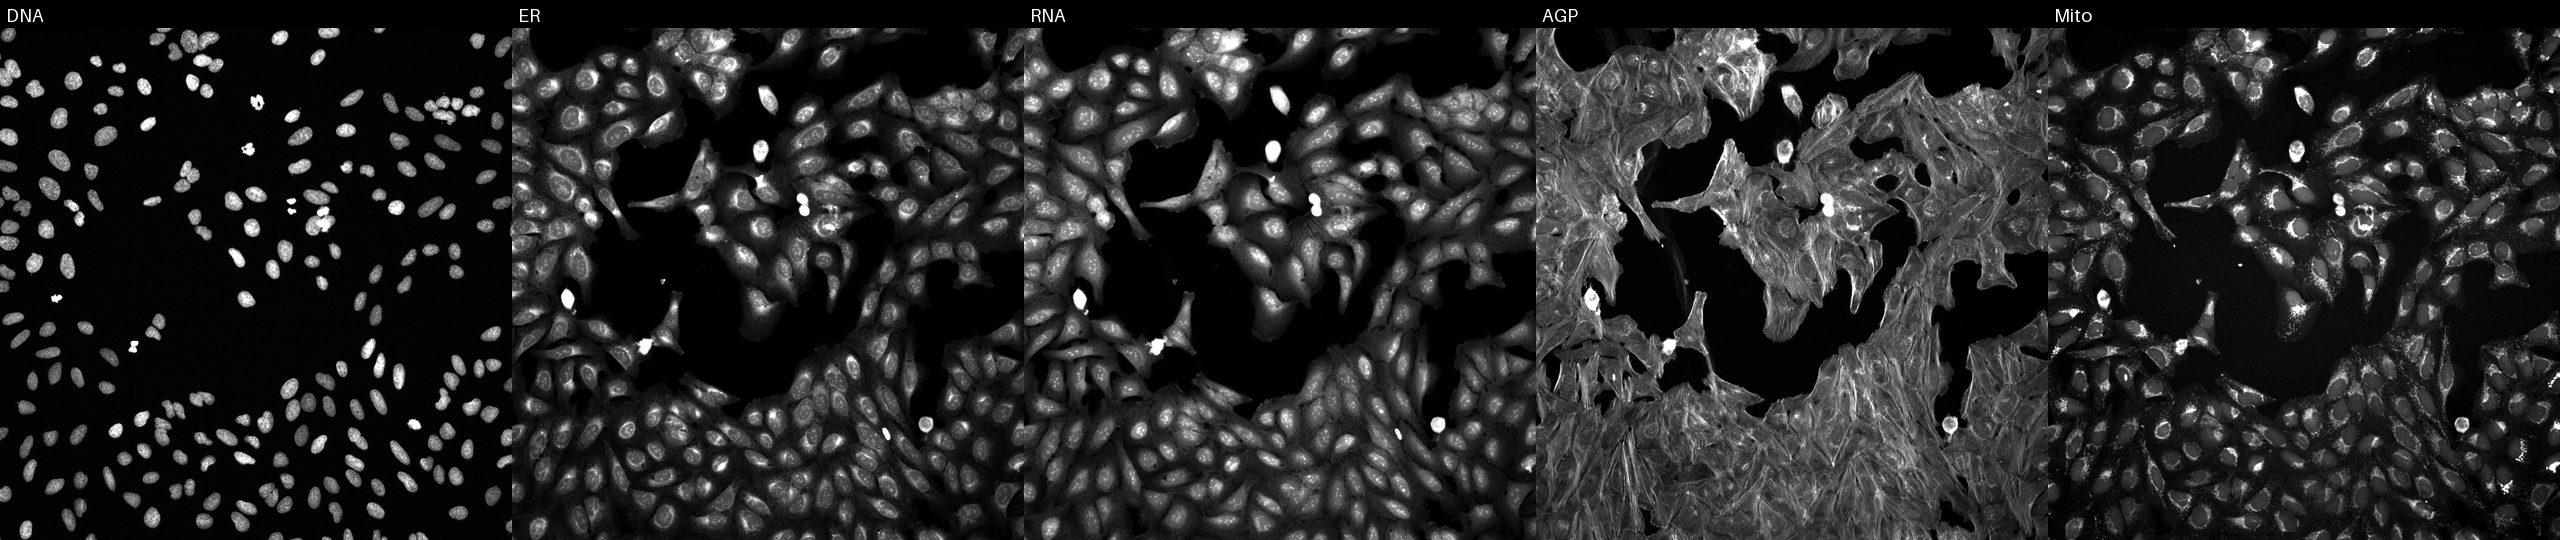
Five-channel Cell Painting image of U2OS cells treated with TC-S-7004 (positive-control compound) (JUMP id JCP2022_012818). Panels show, left to right, DNA, ER, RNA, AGP, and Mito.